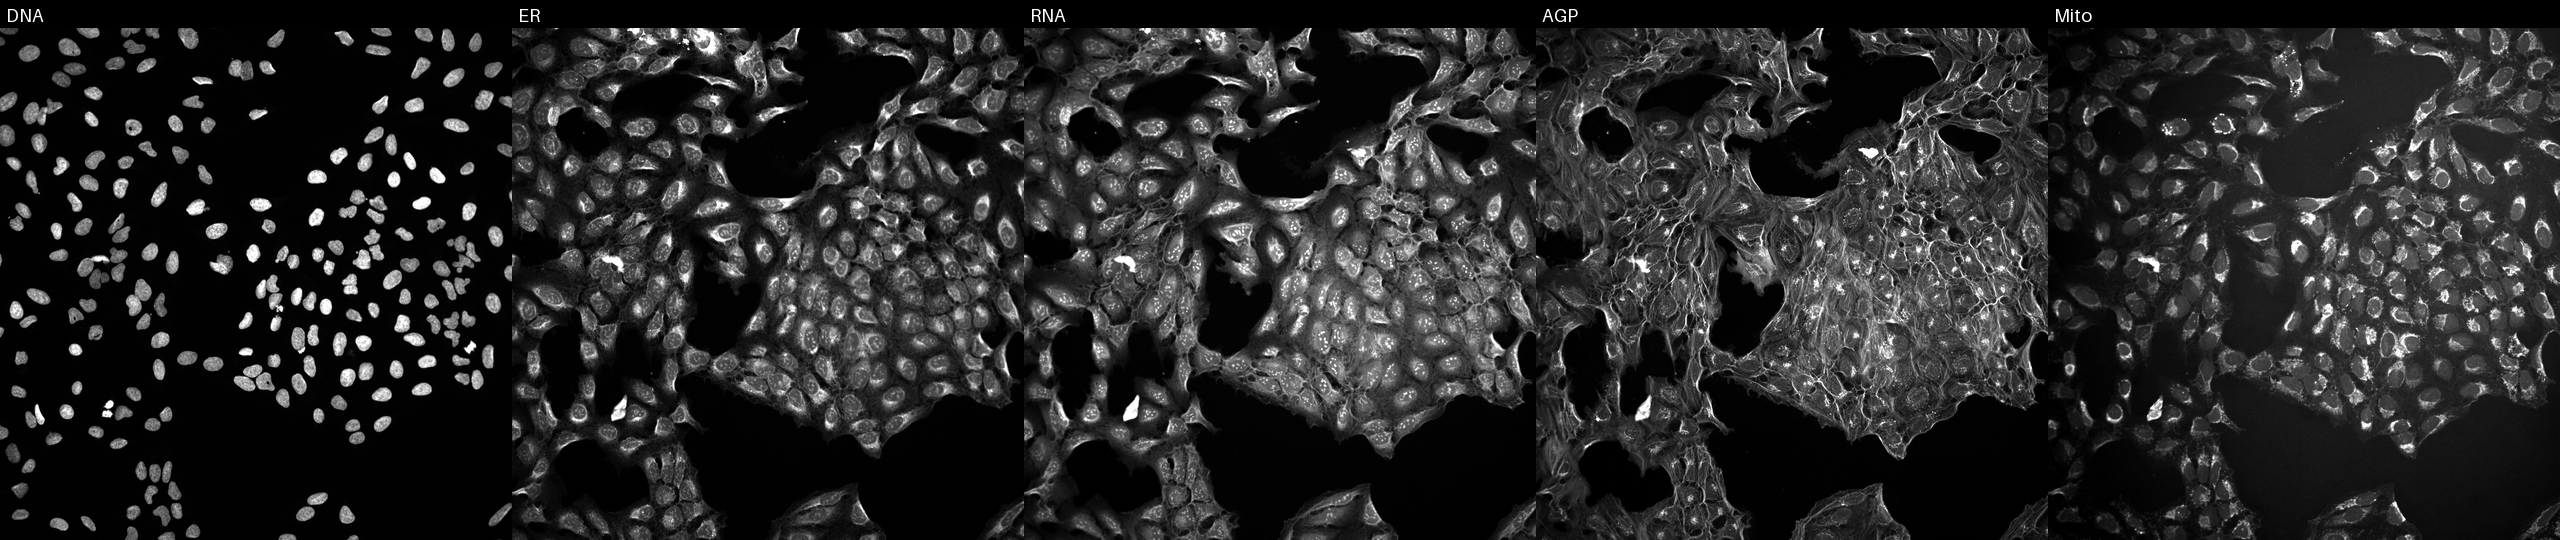
JUMP Cell Painting — COMPOUND plate. U2OS cells in an empty control well (no perturbation). Channels (left→right): DNA, ER, RNA, AGP, and Mito.